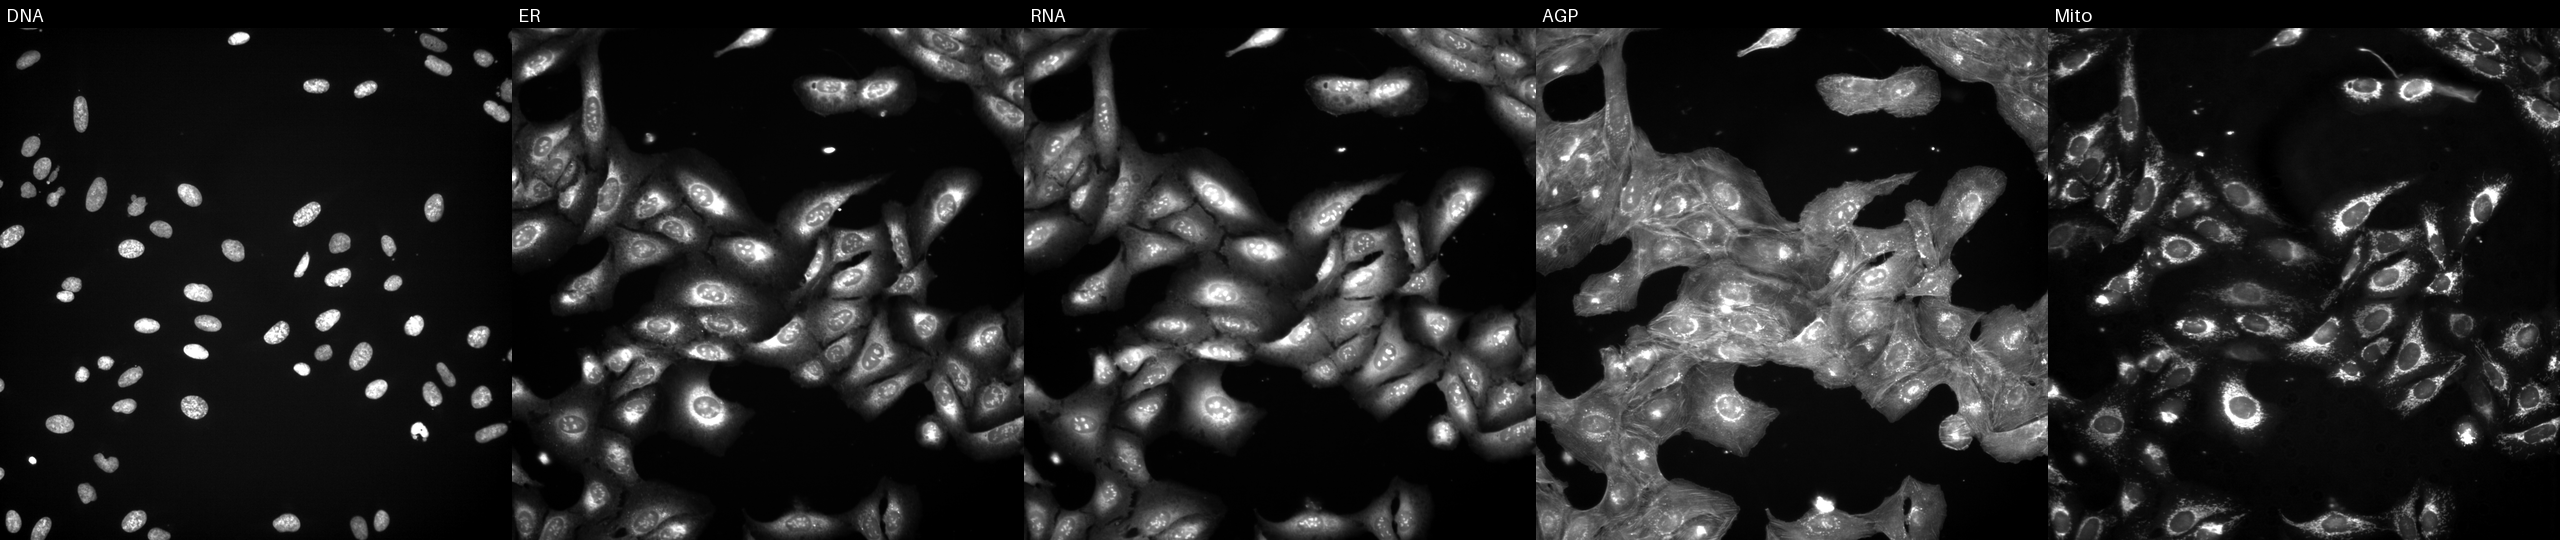
Five-channel Cell Painting image of U2OS cells treated with a small-molecule compound (InChIKey CAOWNCTTWGSKDO-UHFFFAOYSA-N) [SMILES: N=c1[nH]c(F)nc2c1ncn2C1OC(CO[PH](=O)(=O)O)C(O)C1O] (JUMP id JCP2022_009886). Channels (left→right): Hoechst 33342, concanavalin A, SYTO 14, phalloidin and WGA, MitoTracker.